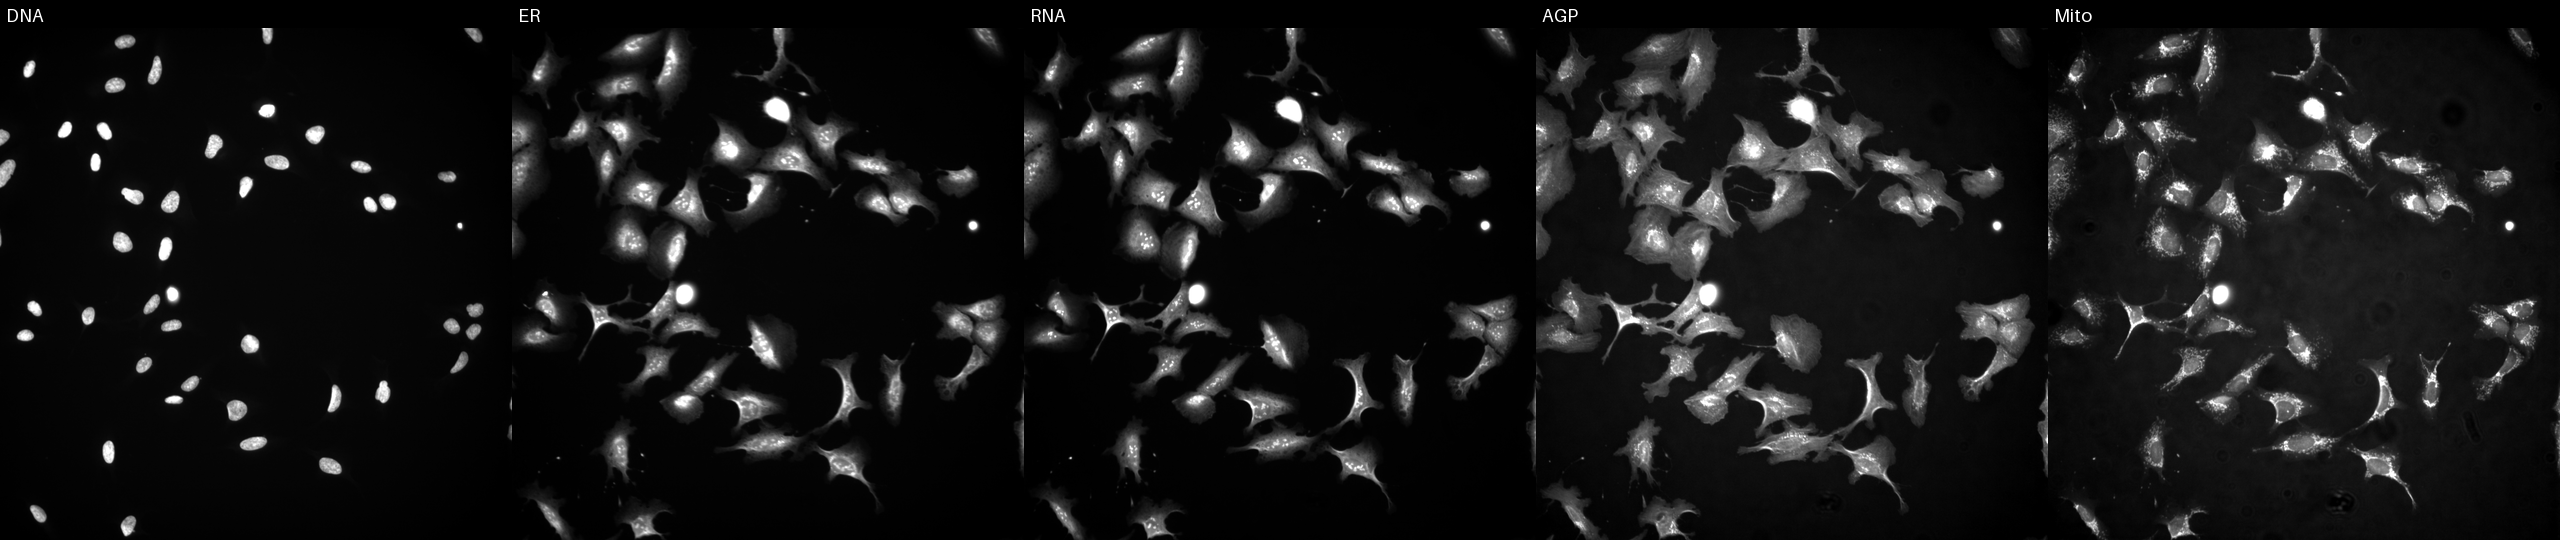
Five-channel Cell Painting image of U2OS cells with PSME2 overexpressed (ORF) (JUMP id JCP2022_912993). Channels (left→right): DNA, ER, RNA, AGP, and Mito.